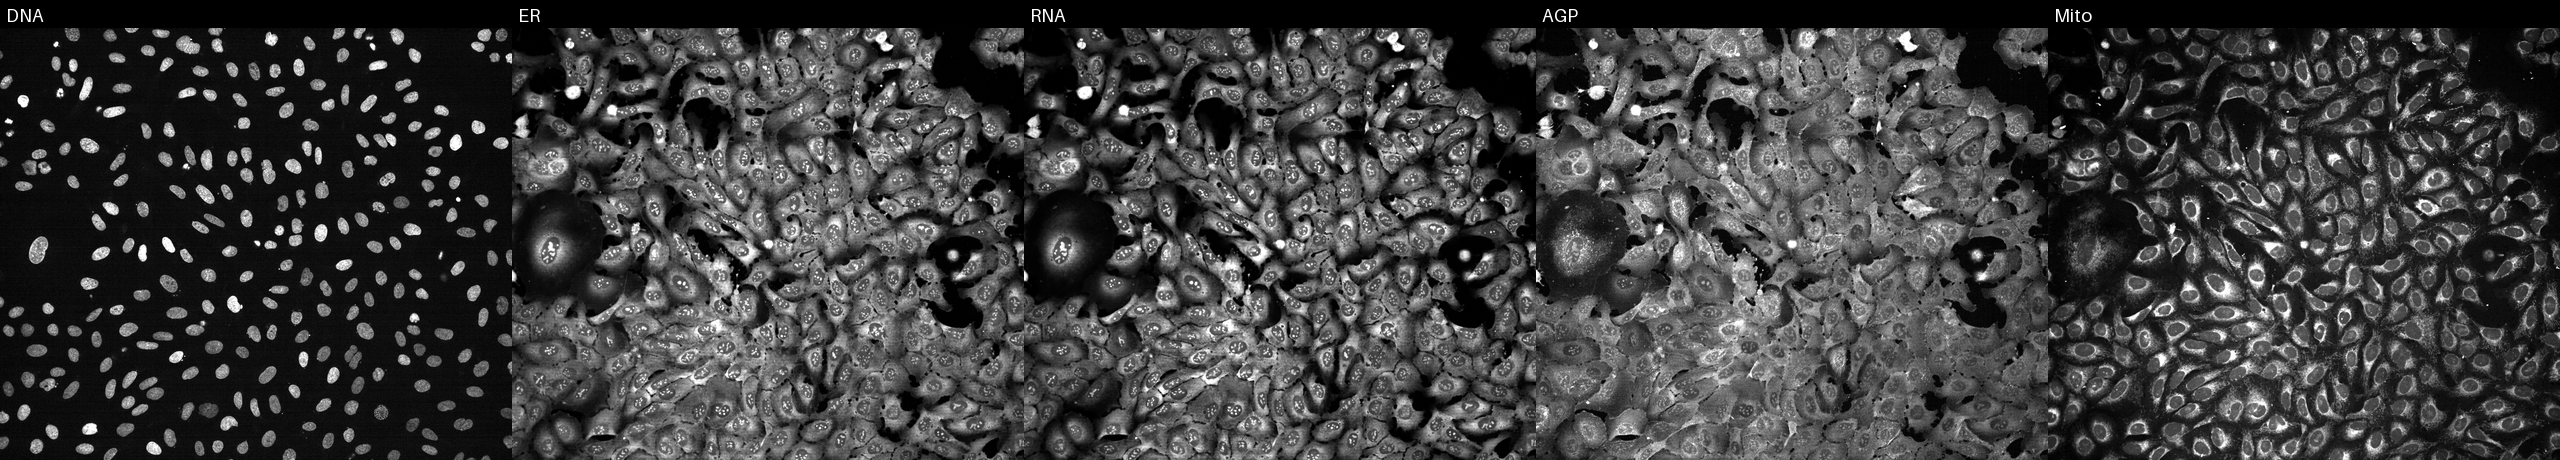
This image strip shows the five Cell Painting channels for a single field of U2OS cells CRISPR-edited to disrupt ALDOA (JUMP id JCP2022_800399). Channels (left→right): DNA, ER, RNA, AGP, and Mito.